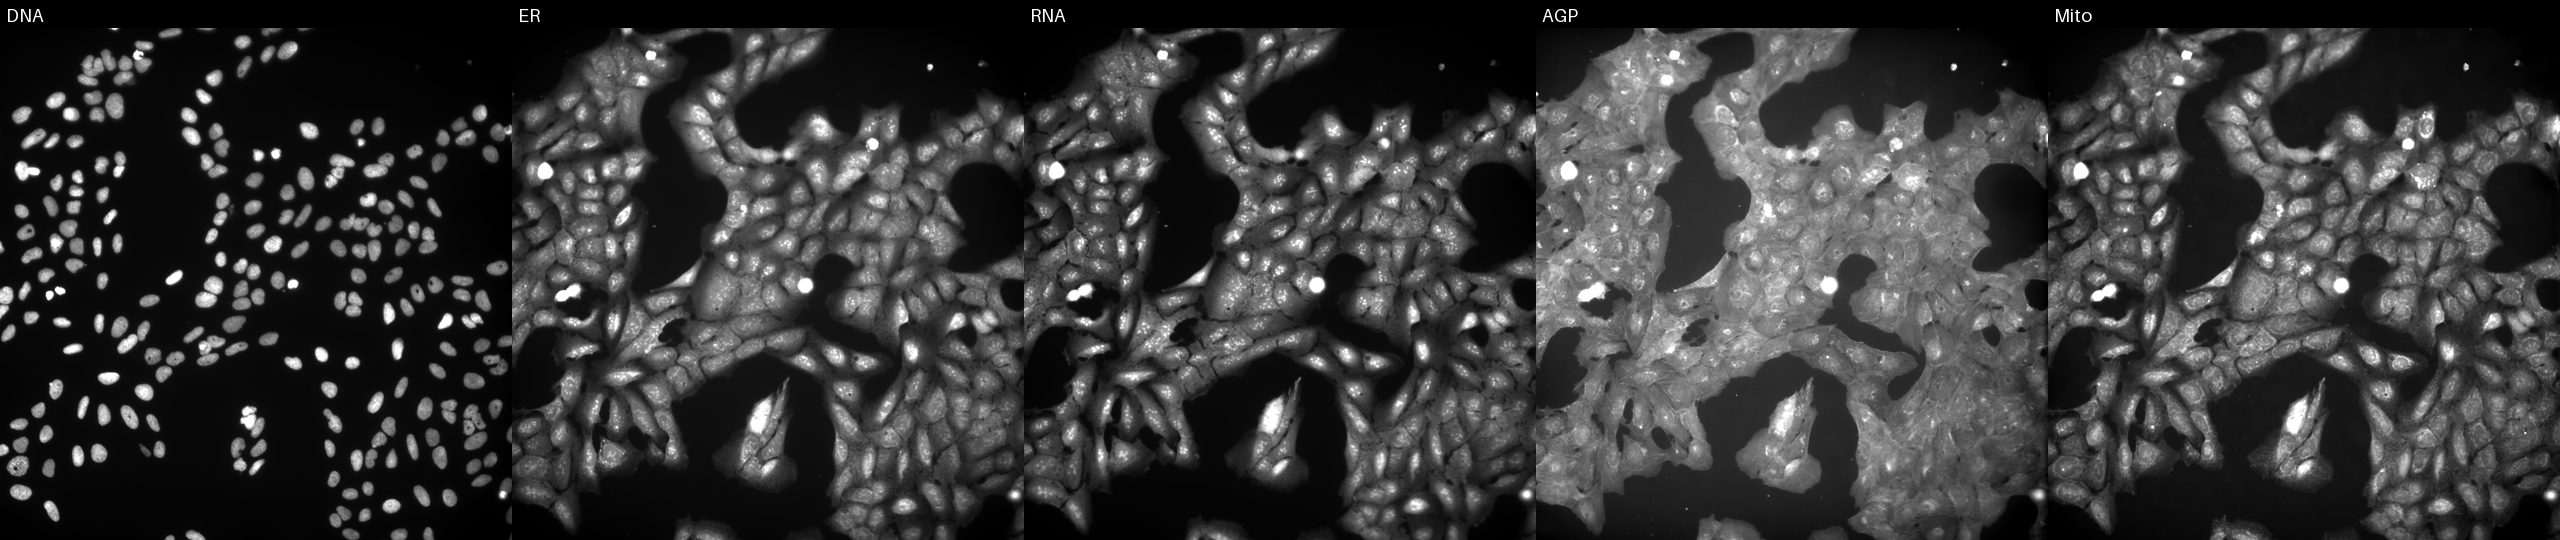
Five-channel Cell Painting image of U2OS cells exposed to a small-molecule compound. Panels show, left to right, DNA (nuclei); ER (endoplasmic reticulum); RNA (nucleoli and cytoplasmic RNA); AGP (actin cytoskeleton, Golgi, and plasma membrane); Mito (mitochondria).